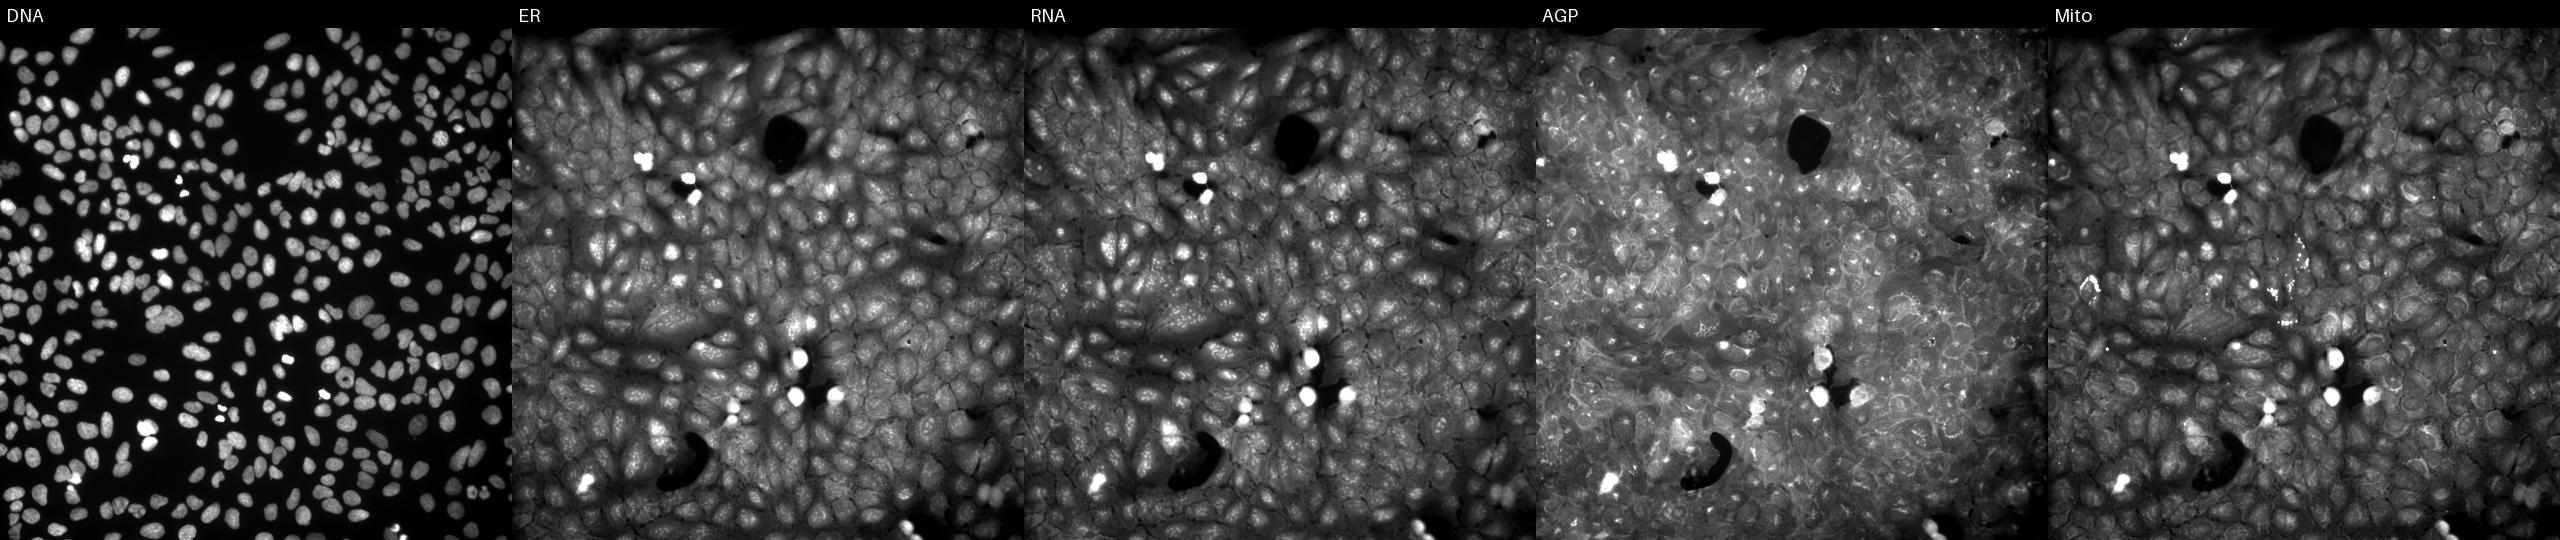
Channels (left→right): DNA (nuclei); ER (endoplasmic reticulum); RNA (nucleoli and cytoplasmic RNA); AGP (actin cytoskeleton, Golgi, and plasma membrane); Mito (mitochondria). U2OS osteosarcoma cells treated with a small-molecule compound (InChIKey BALQQOSBLXPMAJ-UHFFFAOYSA-N). Cell Painting assay, JUMP-CP dataset. Source 9, plate GR00003381, well Y33.